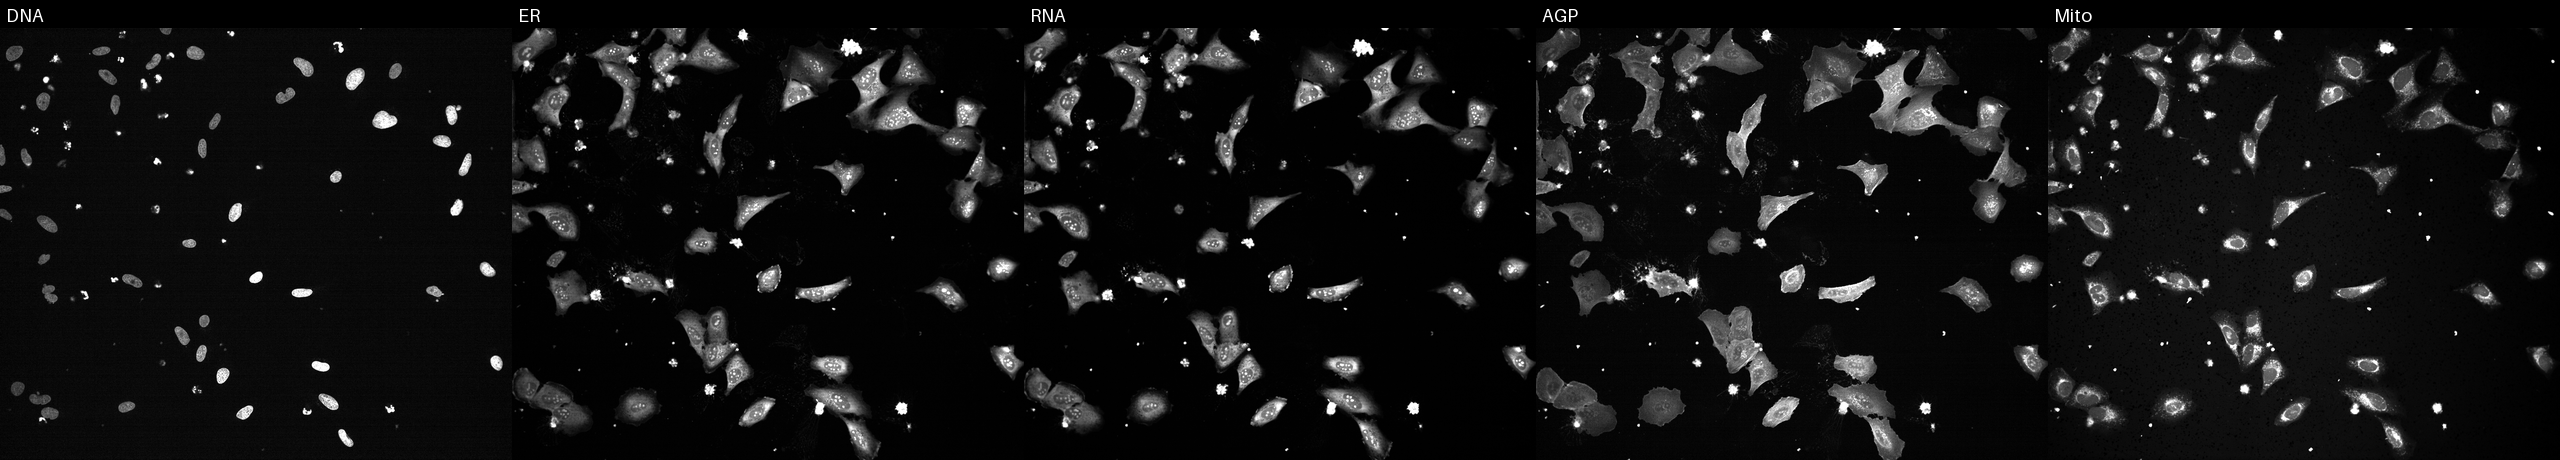
High-content fluorescence microscopy (Cell Painting). Cell line: U2OS. Perturbation: treated with TC-S-7004 (positive-control compound) (JUMP id JCP2022_012818). Channels (left→right): DNA (nuclei); ER (endoplasmic reticulum); RNA (nucleoli and cytoplasmic RNA); AGP (actin cytoskeleton, Golgi, and plasma membrane); Mito (mitochondria). Source 13, plate CP-CC9-R6-19, well P01.